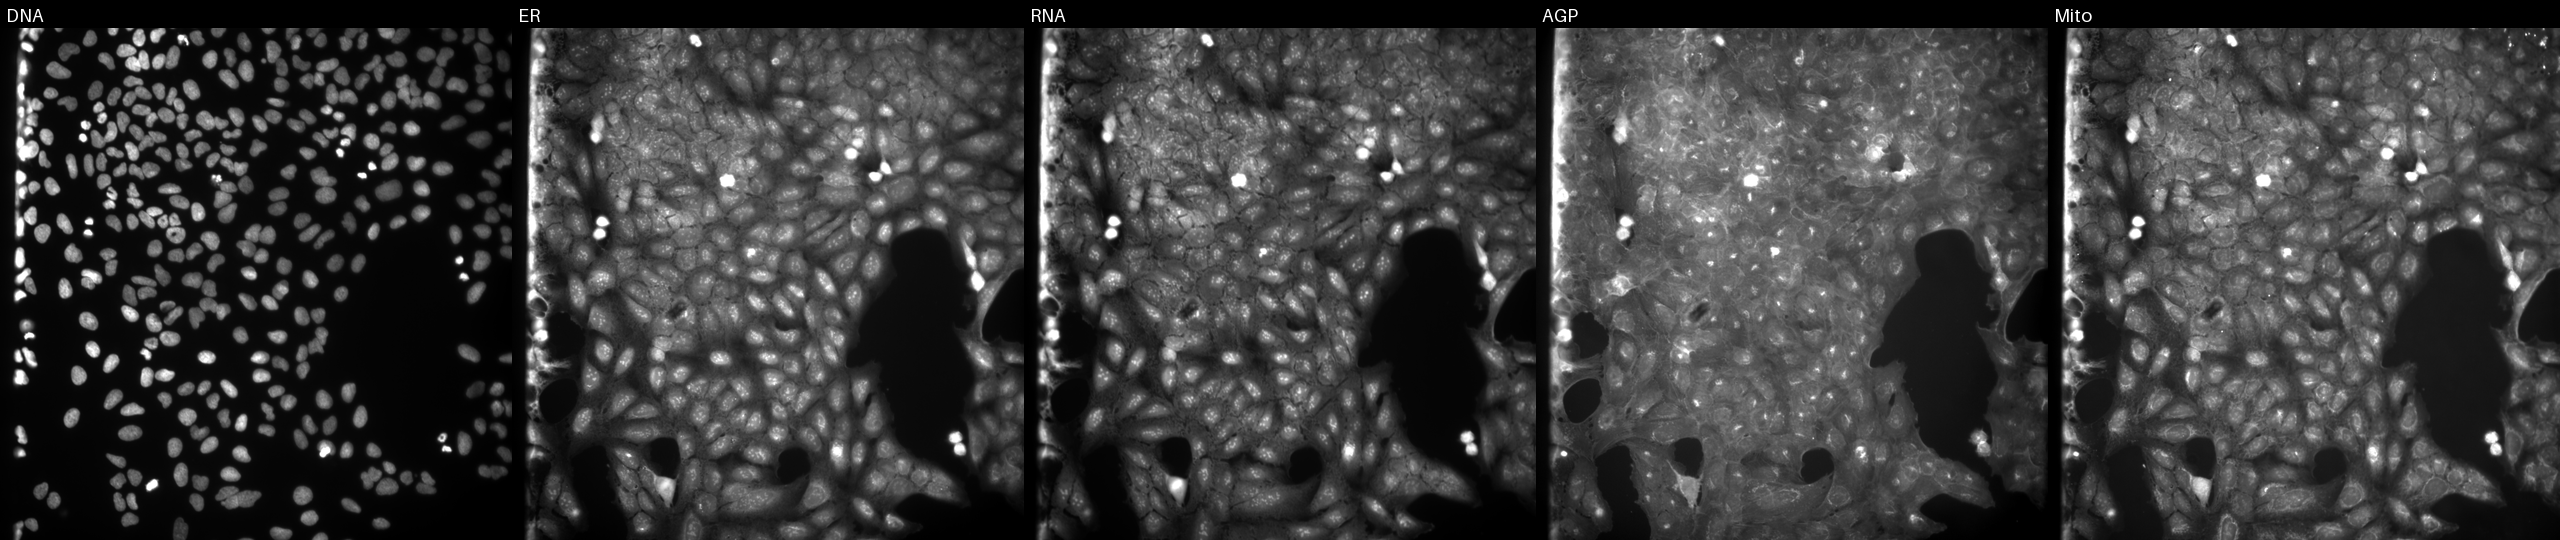
The five panels, left to right, show Hoechst 33342, concanavalin A, SYTO 14, phalloidin and WGA, MitoTracker. U2OS osteosarcoma cells treated with a small-molecule compound (InChIKey OXHUKLPNXVCKLP-UHFFFAOYSA-N) [SMILES: Cc1ccc(N2C(=O)c3ccc(N)cc3C2=O)cc1C] (JUMP id JCP2022_066746). Cell Painting assay, JUMP-CP dataset.